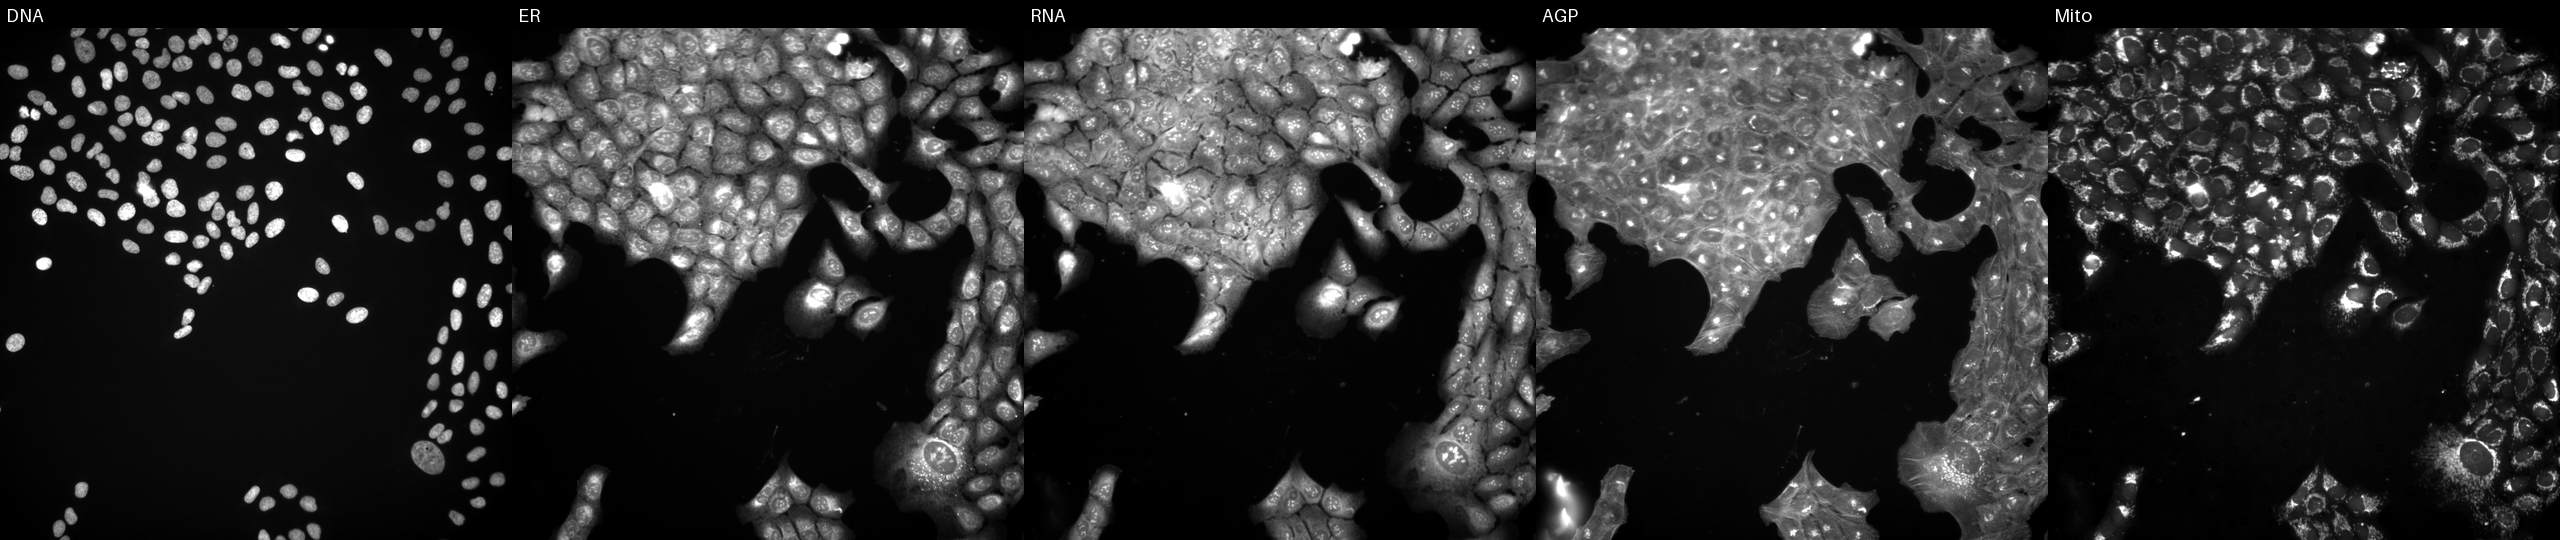
High-content fluorescence microscopy (Cell Painting). Cell line: U2OS. Perturbation: perturbed with a small-molecule compound (InChIKey JKIWAAJQBNUQRN-UHFFFAOYSA-N) (JUMP id JCP2022_040372). The five panels, left to right, show DNA, ER, RNA, AGP, and Mito.